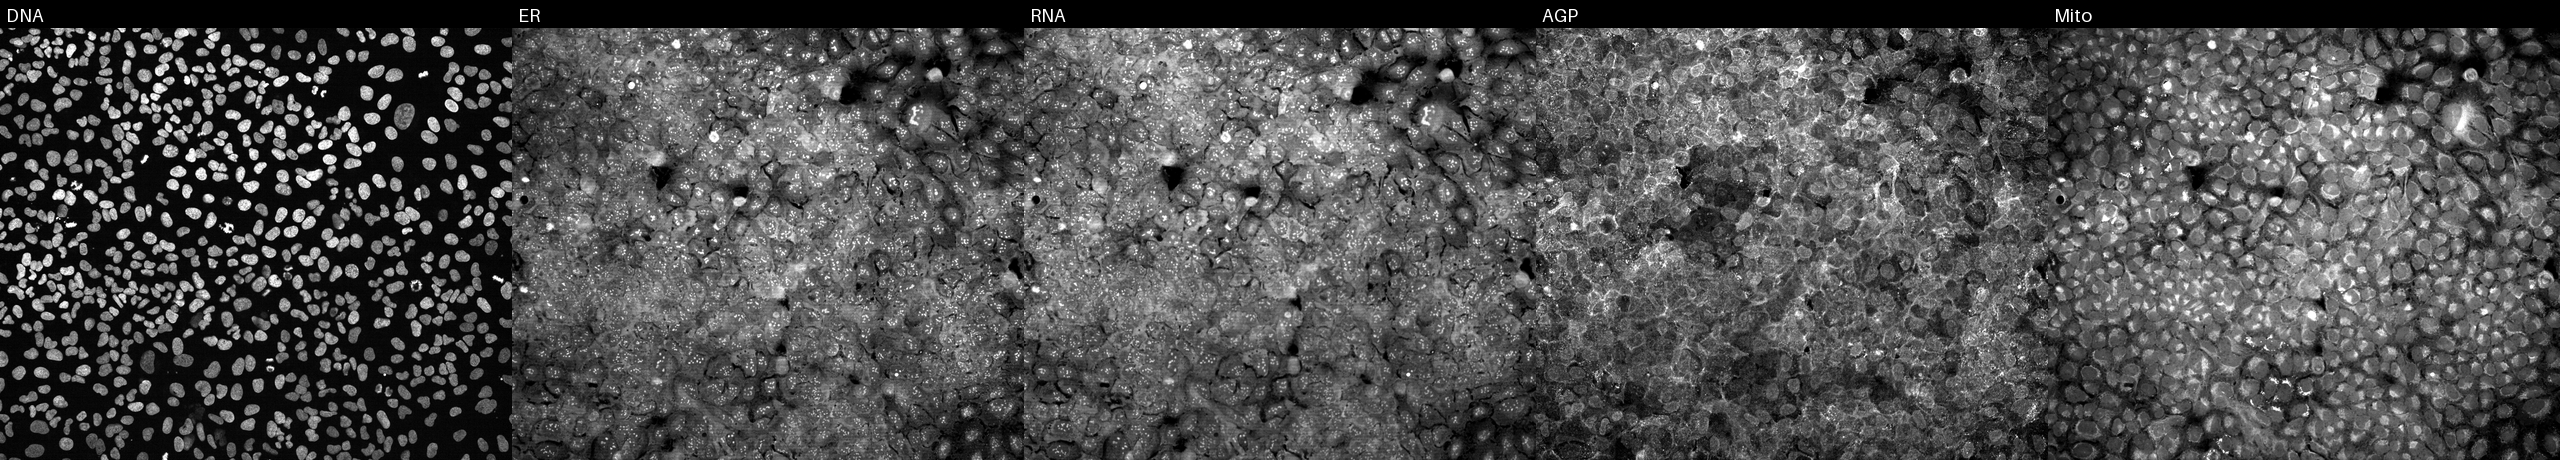
Channels (left→right): Hoechst 33342, concanavalin A, SYTO 14, phalloidin and WGA, MitoTracker. U2OS osteosarcoma cells treated with quinidine (positive-control compound) (JUMP id JCP2022_050797). Cell Painting assay, JUMP-CP dataset.